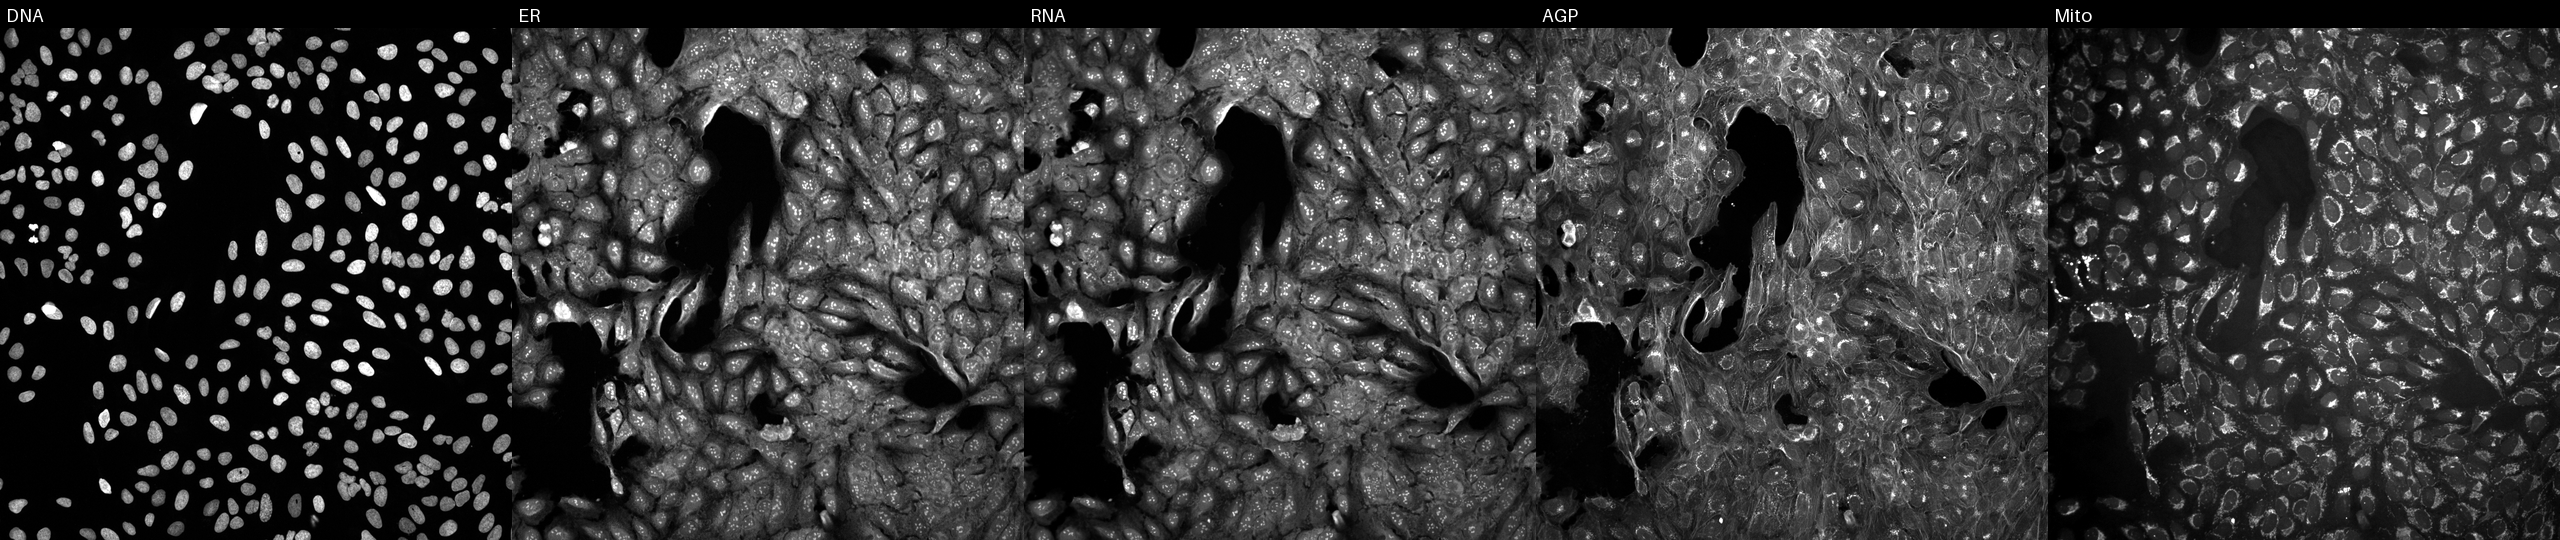
U2OS cells, Cell Painting assay, treated with a small-molecule compound (JUMP id JCP2022_005809). The five panels, left to right, show DNA (nuclei); ER (endoplasmic reticulum); RNA (nucleoli and cytoplasmic RNA); AGP (actin cytoskeleton, Golgi, and plasma membrane); Mito (mitochondria). Each panel is percentile-stretched 16-bit fluorescence.